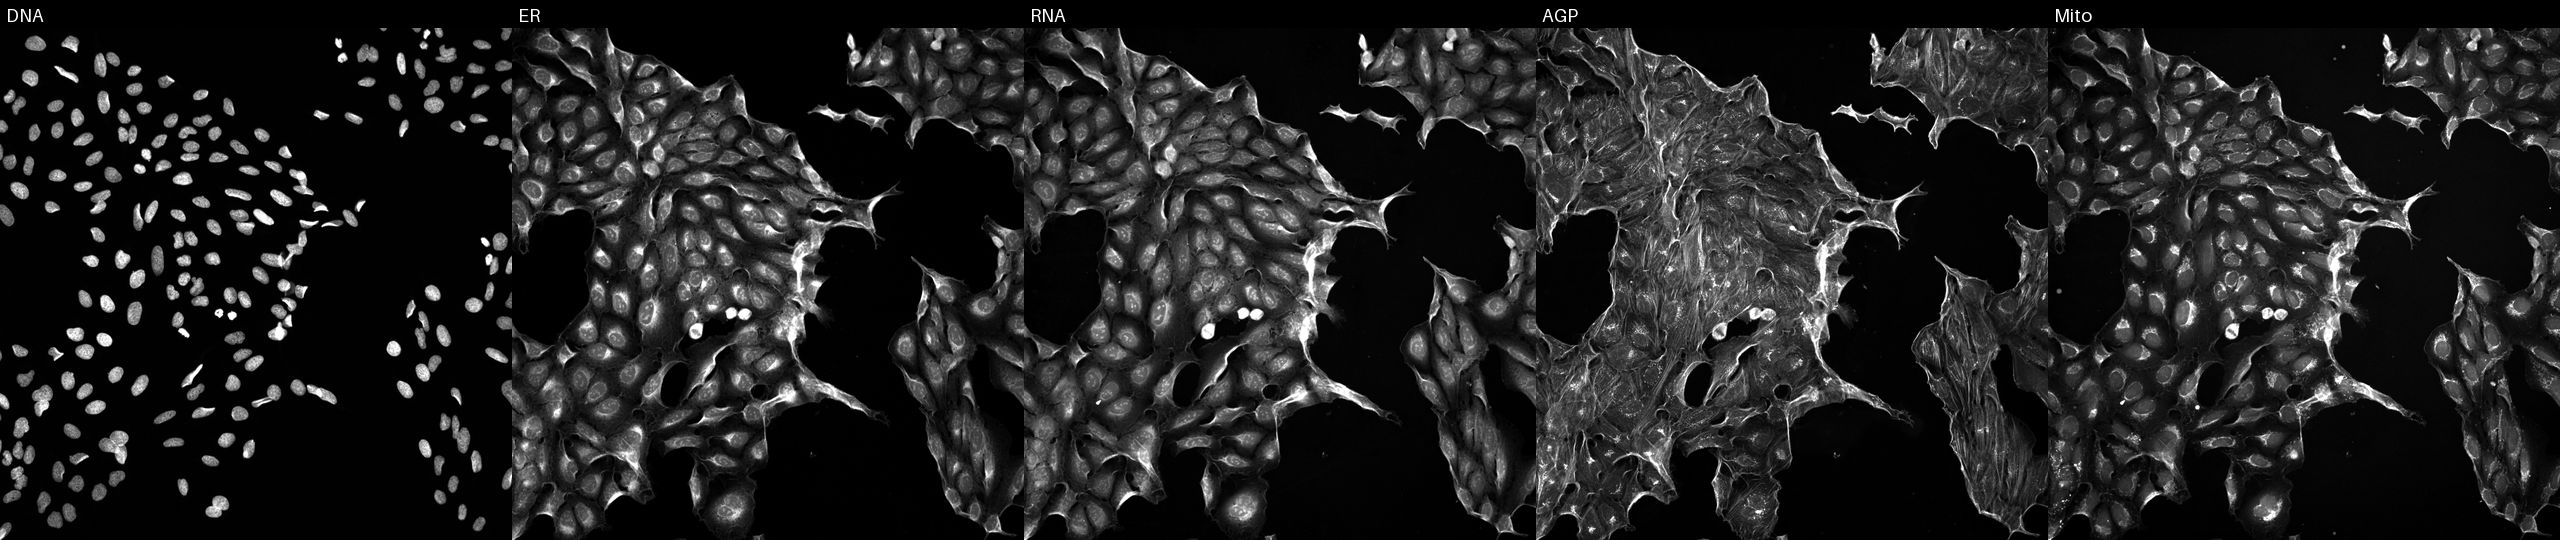
Five-channel Cell Painting image of U2OS cells exposed to a small-molecule compound (InChIKey NMKJFZCBCIUYHI-UHFFFAOYSA-N) (JUMP id JCP2022_059966). Panels show, left to right, DNA, ER, RNA, AGP, and Mito.